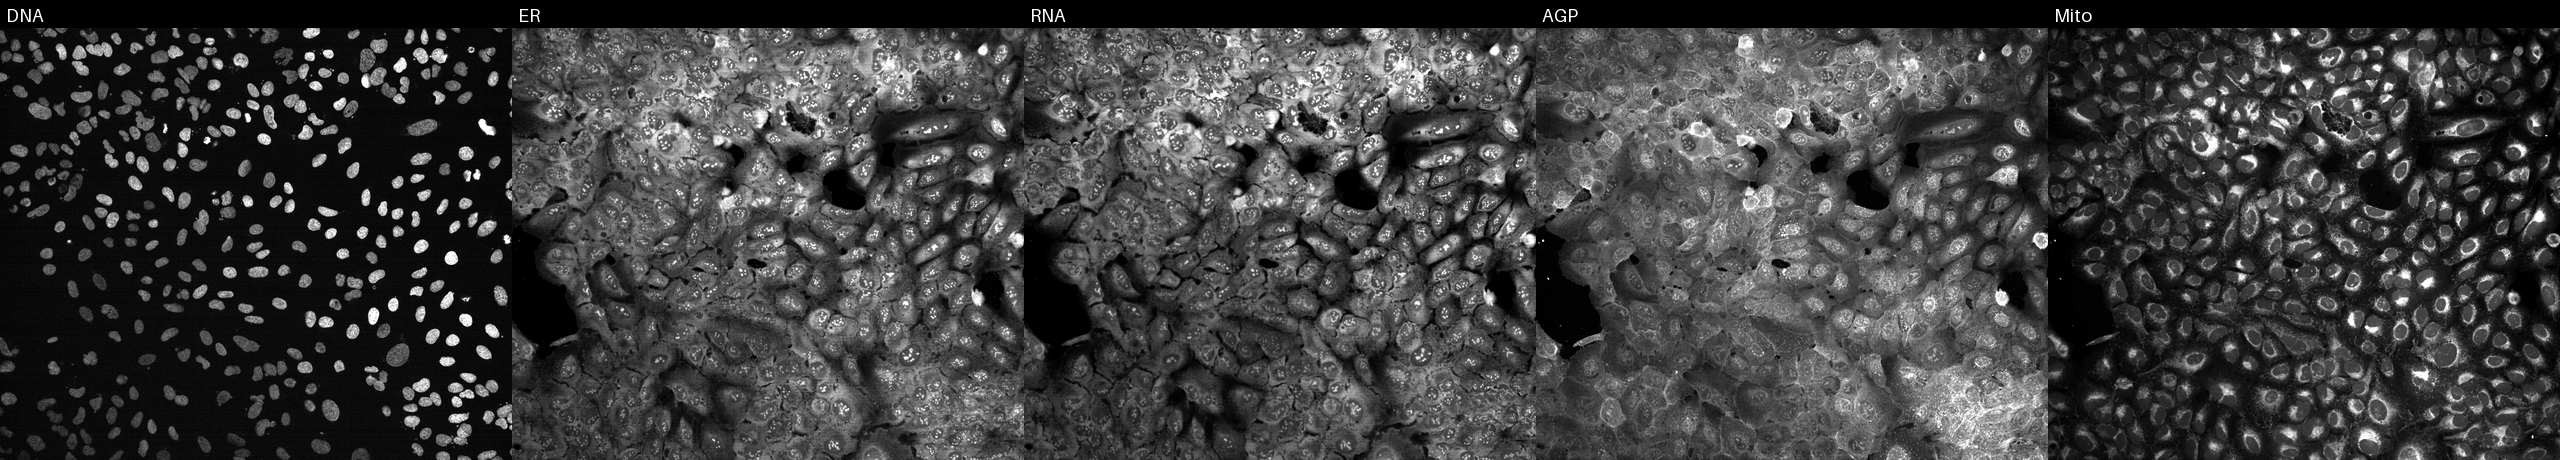
Five-channel Cell Painting image of U2OS cells CRISPR-edited to disrupt ADH1A. The five panels, left to right, show DNA (nuclei); ER (endoplasmic reticulum); RNA (nucleoli and cytoplasmic RNA); AGP (actin cytoskeleton, Golgi, and plasma membrane); Mito (mitochondria).